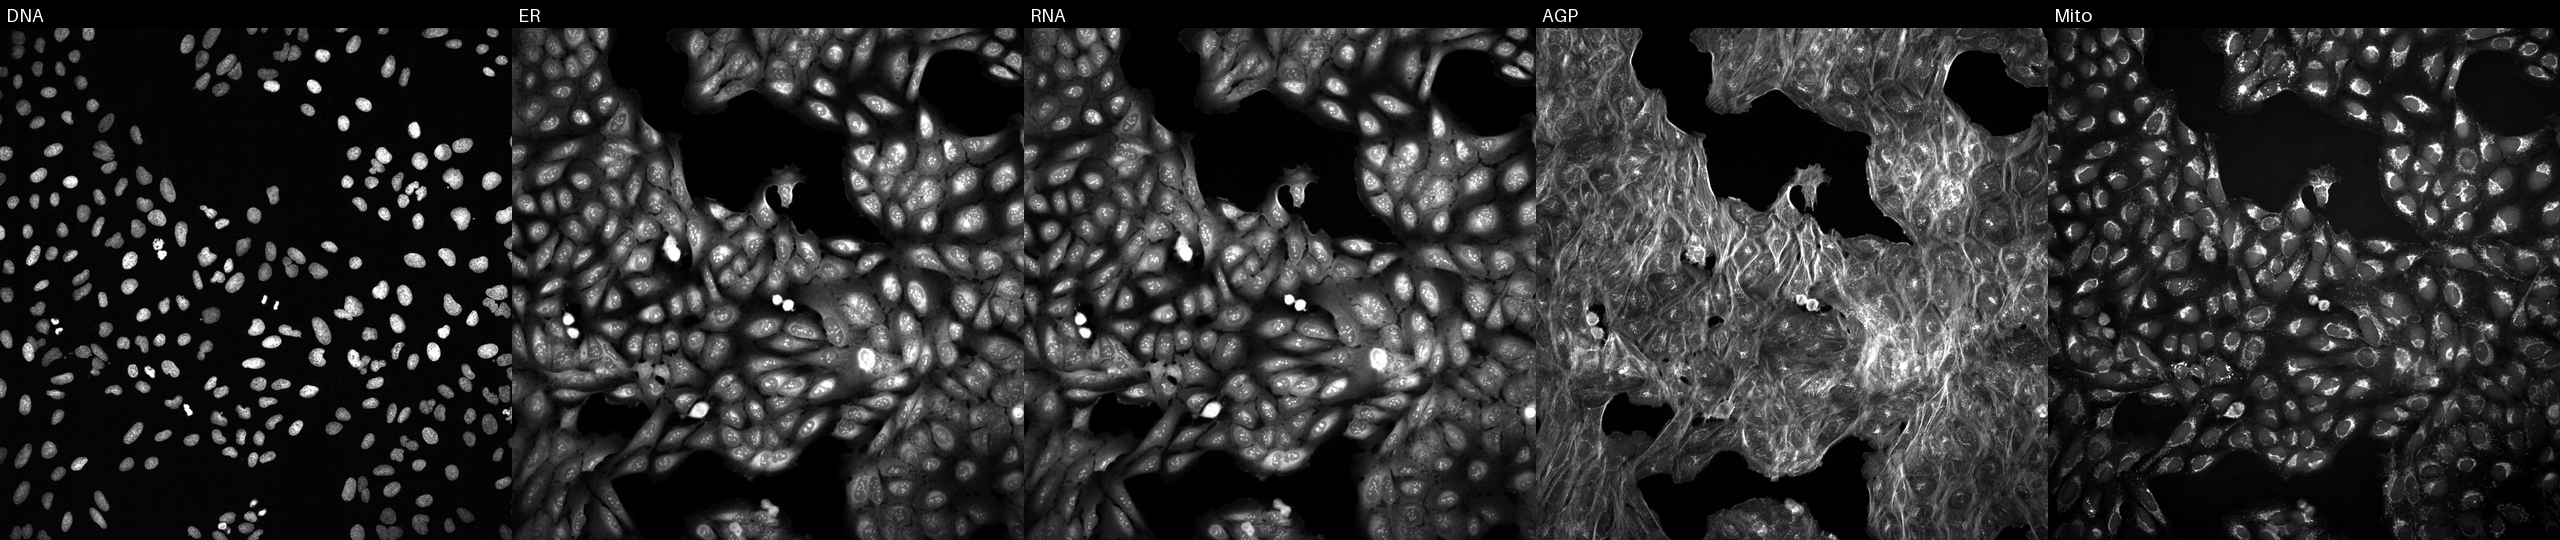
The five panels, left to right, show Hoechst 33342, concanavalin A, SYTO 14, phalloidin and WGA, MitoTracker. U2OS osteosarcoma cells exposed to a small-molecule compound (InChIKey VLQOYTINPGCCQB-UHFFFAOYSA-N) [SMILES: O=C(CCCS(=O)(=O)c1nc(-c2cccs2)cc(C(F)(F)F)n1)NC1CCCCC1]. Cell Painting assay, JUMP-CP dataset.